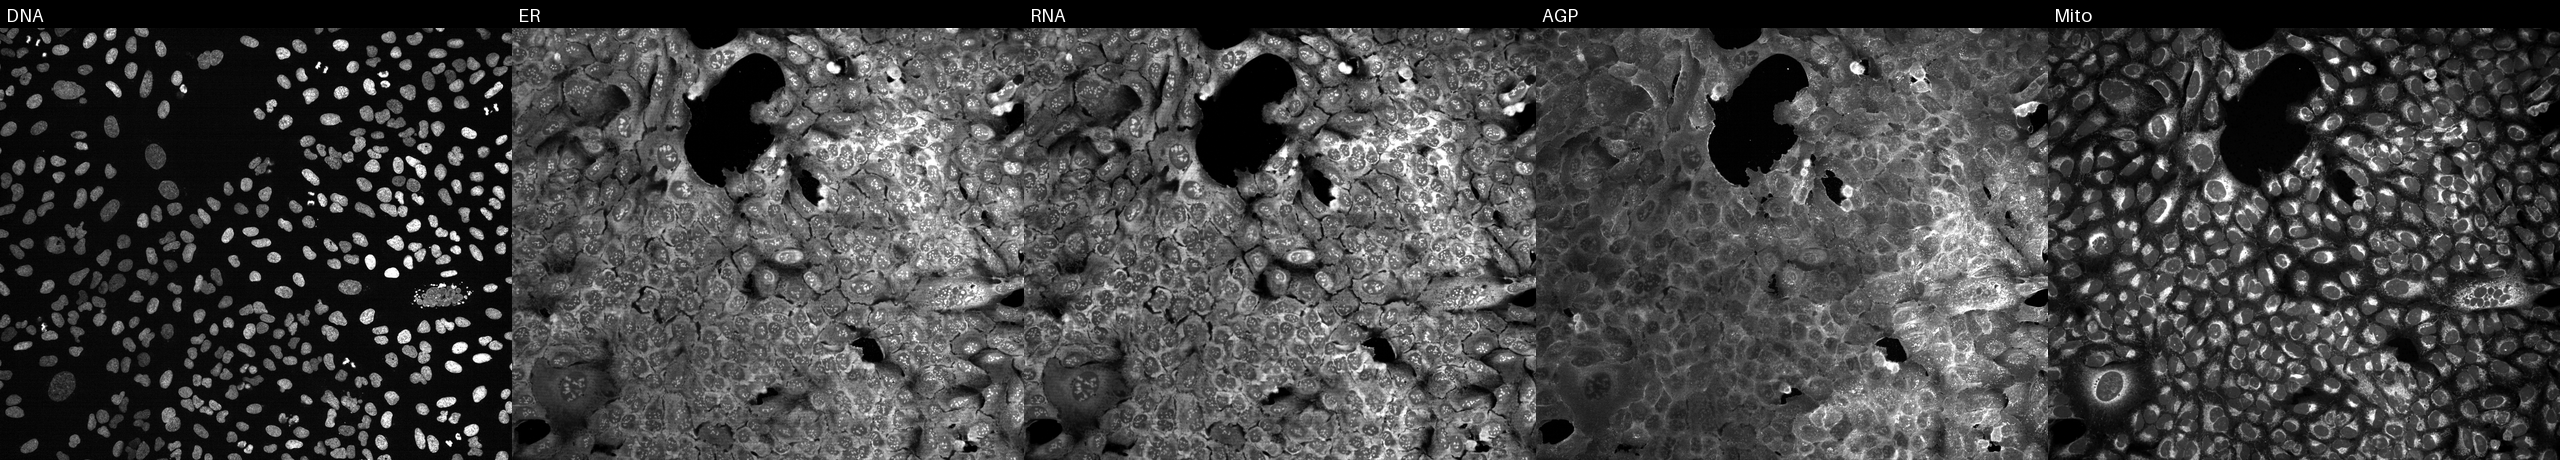
U2OS cells, Cell Painting assay, CRISPR-edited to disrupt PITX3 (JUMP id JCP2022_805190). The five panels, left to right, show DNA, ER, RNA, AGP, and Mito. Each panel is percentile-stretched 16-bit fluorescence. Source 13, plate CP-CC9-R6-19, well H06.